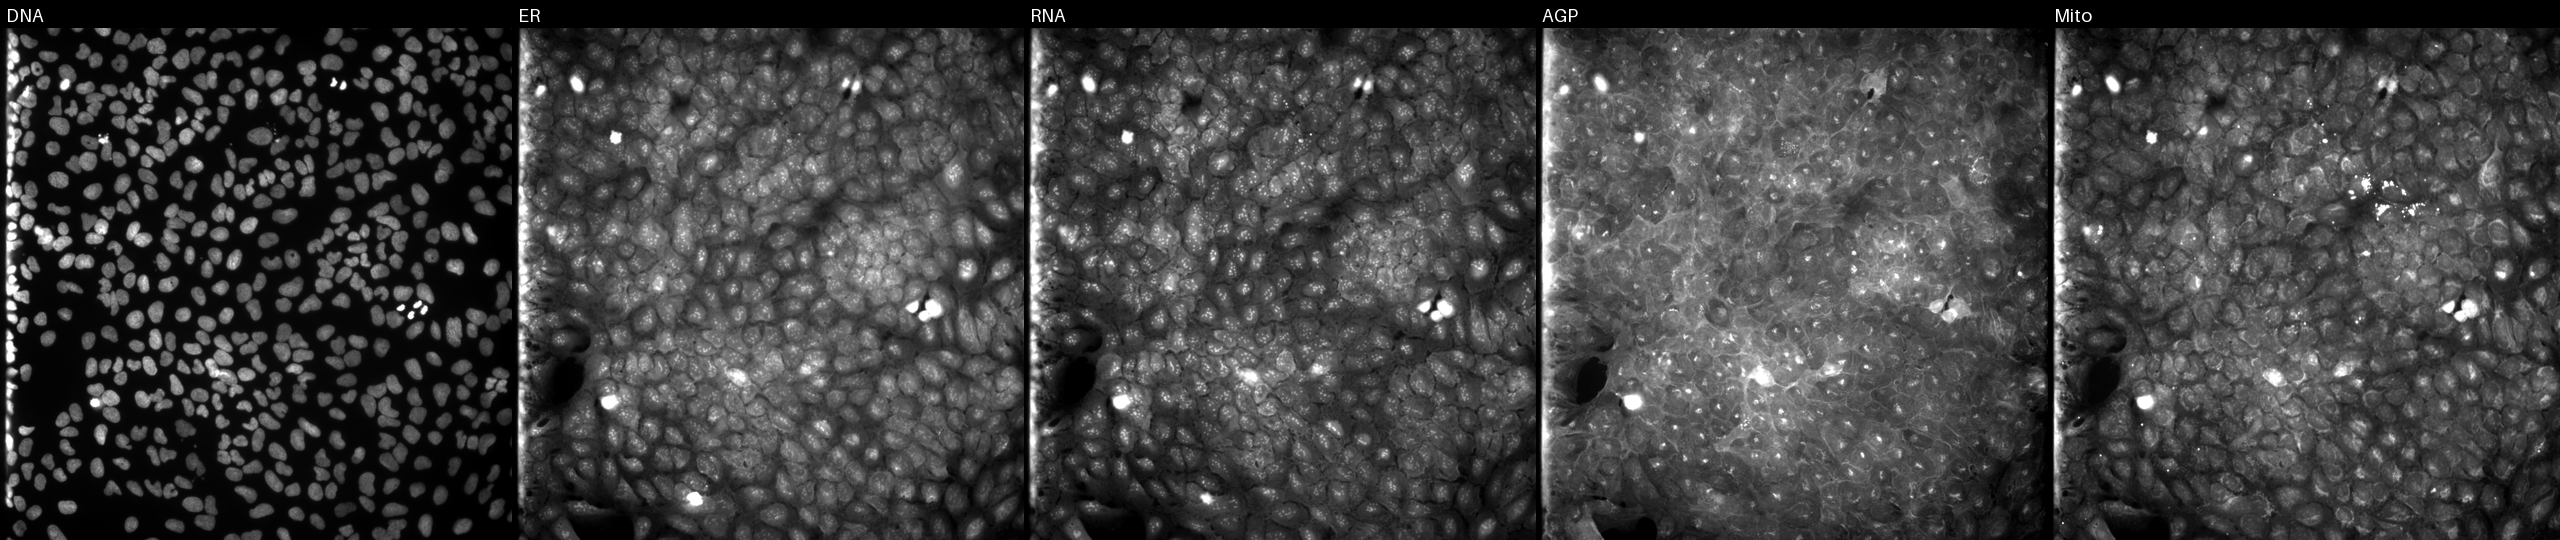
High-content fluorescence microscopy (Cell Painting). Cell line: U2OS. Perturbation: exposed to a small-molecule compound (InChIKey ASZBWJQBOKYYNH-UHFFFAOYSA-N) (JUMP id JCP2022_003648). Channels (left→right): Hoechst 33342, concanavalin A, SYTO 14, phalloidin and WGA, MitoTracker. Source 9, plate GR00003381, well K13.